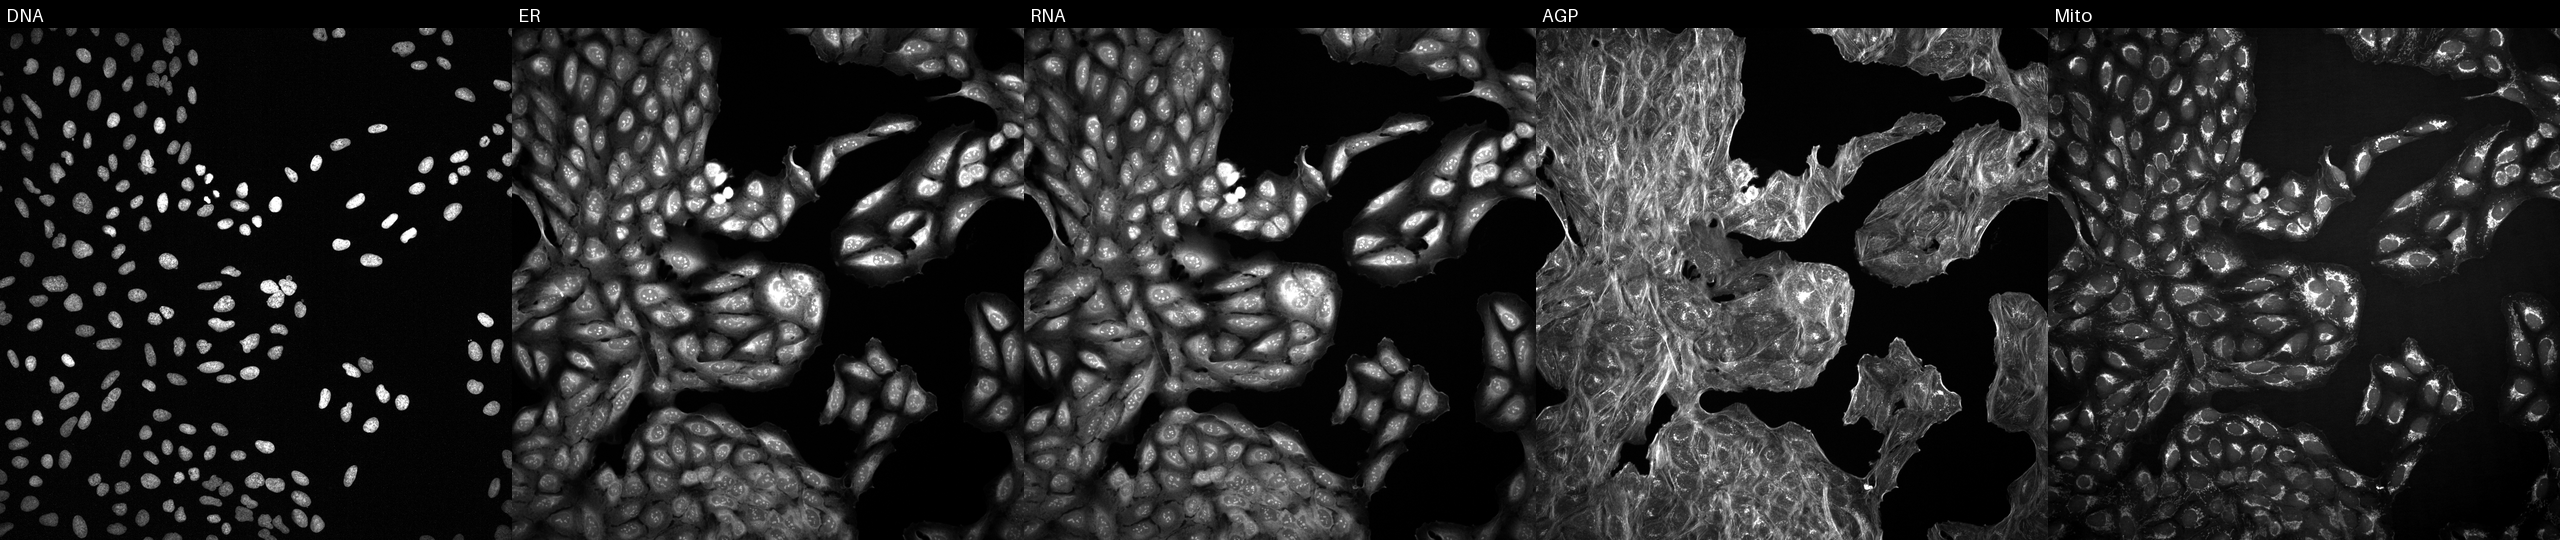
This image strip shows the five Cell Painting channels for a single field of U2OS cells with an unidentified perturbation (not annotated in JUMP metadata). From left to right: DNA, ER, RNA, AGP, and Mito.